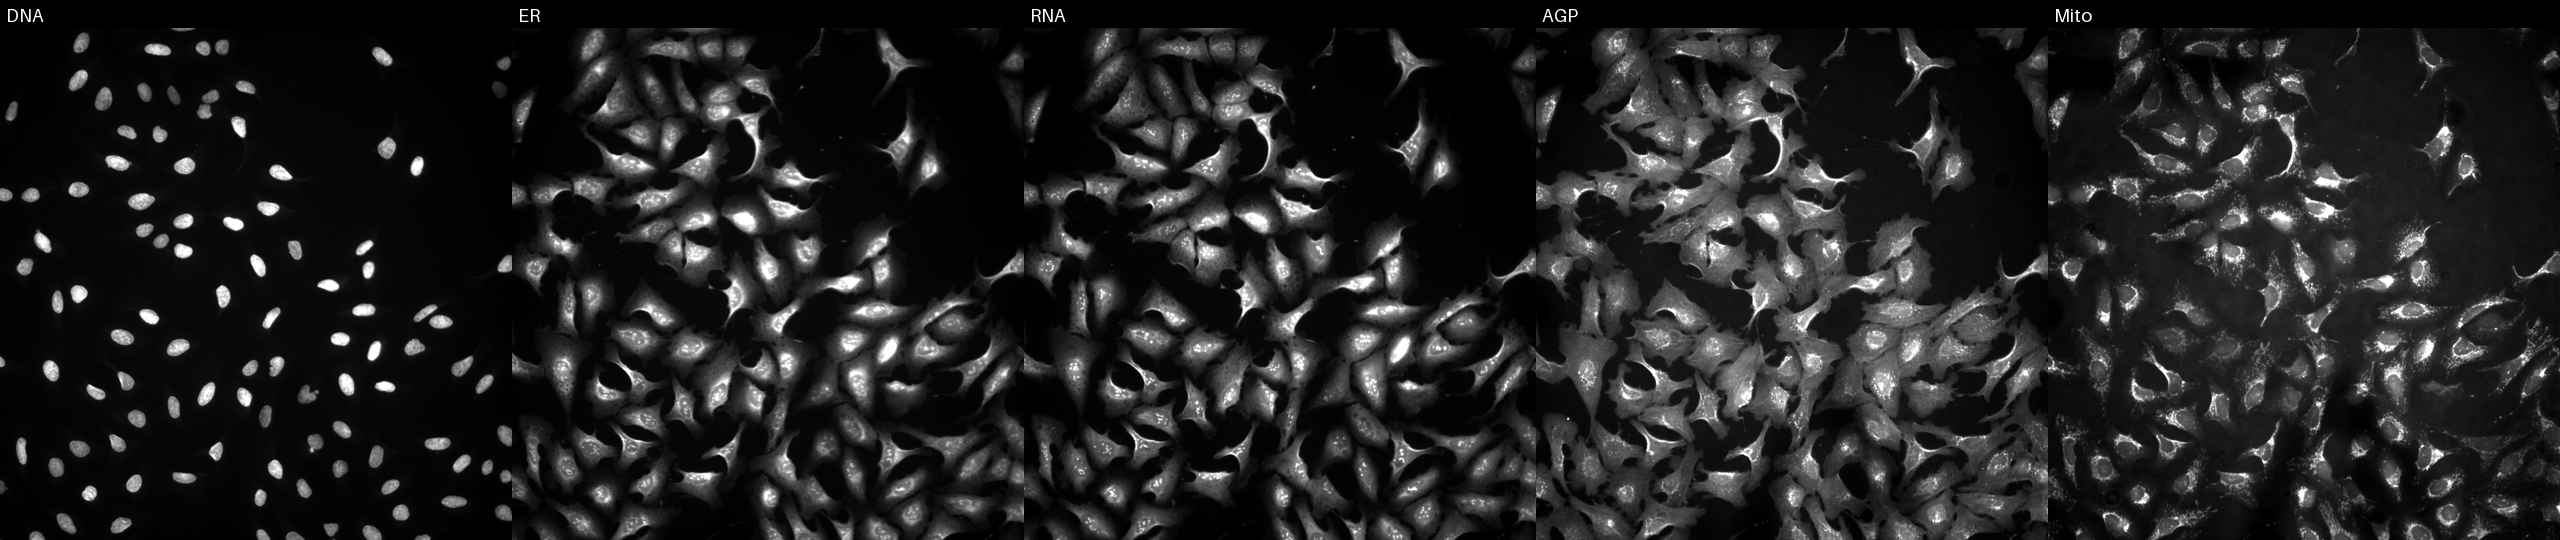
Panels show, left to right, DNA, ER, RNA, AGP, and Mito. U2OS osteosarcoma cells overexpressing SSH3 via ORF transduction (JUMP id JCP2022_911303). Cell Painting assay, JUMP-CP dataset.